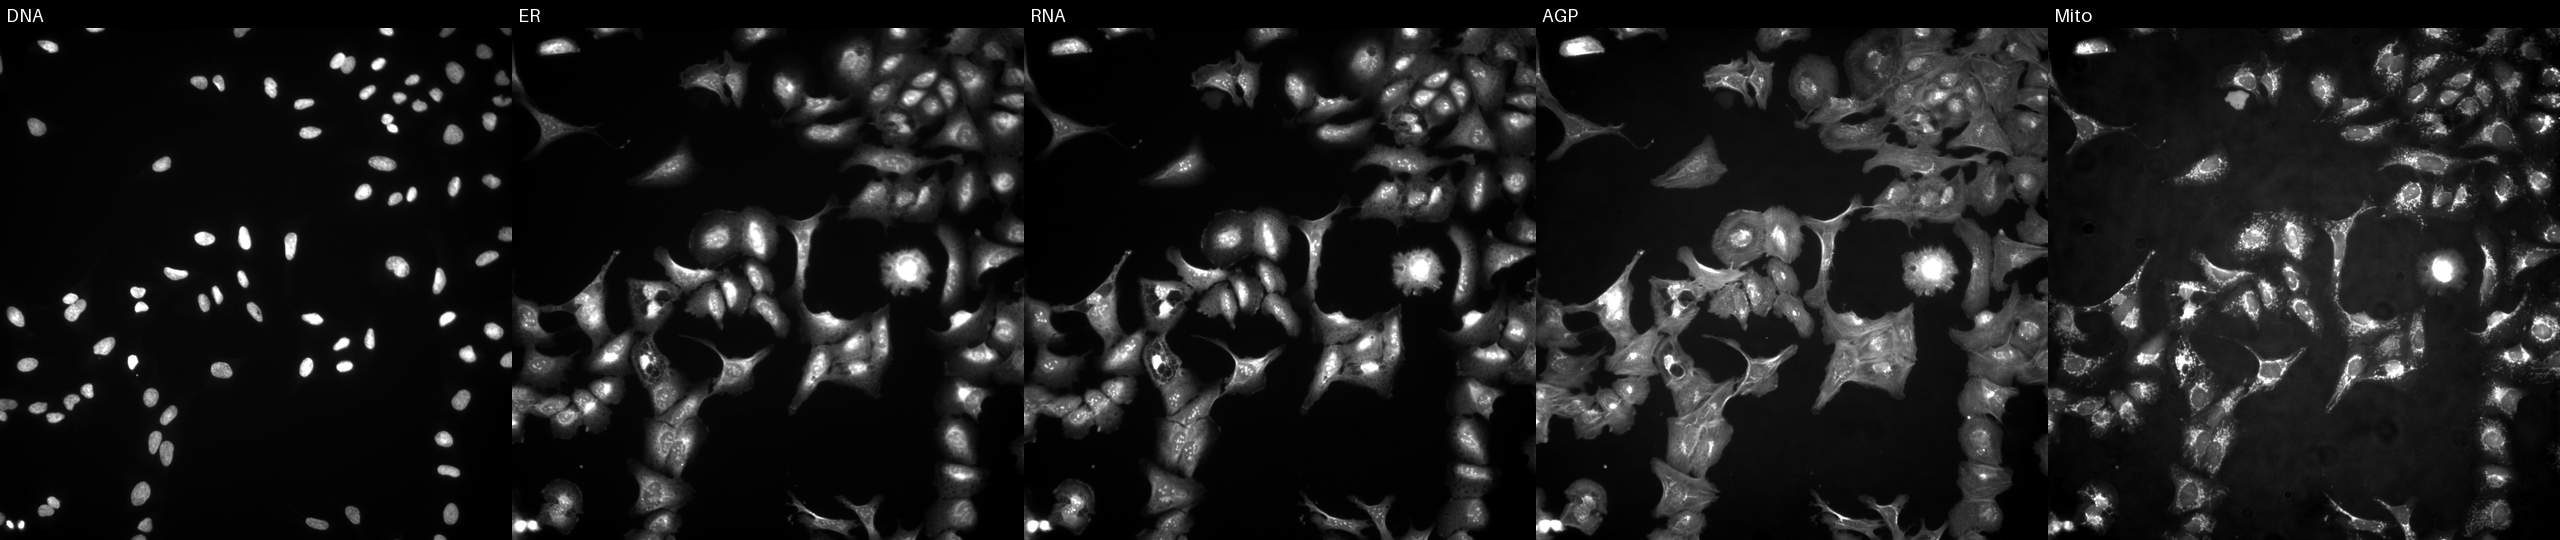
Five-channel Cell Painting image of U2OS cells with LY6K overexpressed (ORF) (JUMP id JCP2022_913221). Channels (left→right): DNA (nuclei); ER (endoplasmic reticulum); RNA (nucleoli and cytoplasmic RNA); AGP (actin cytoskeleton, Golgi, and plasma membrane); Mito (mitochondria).